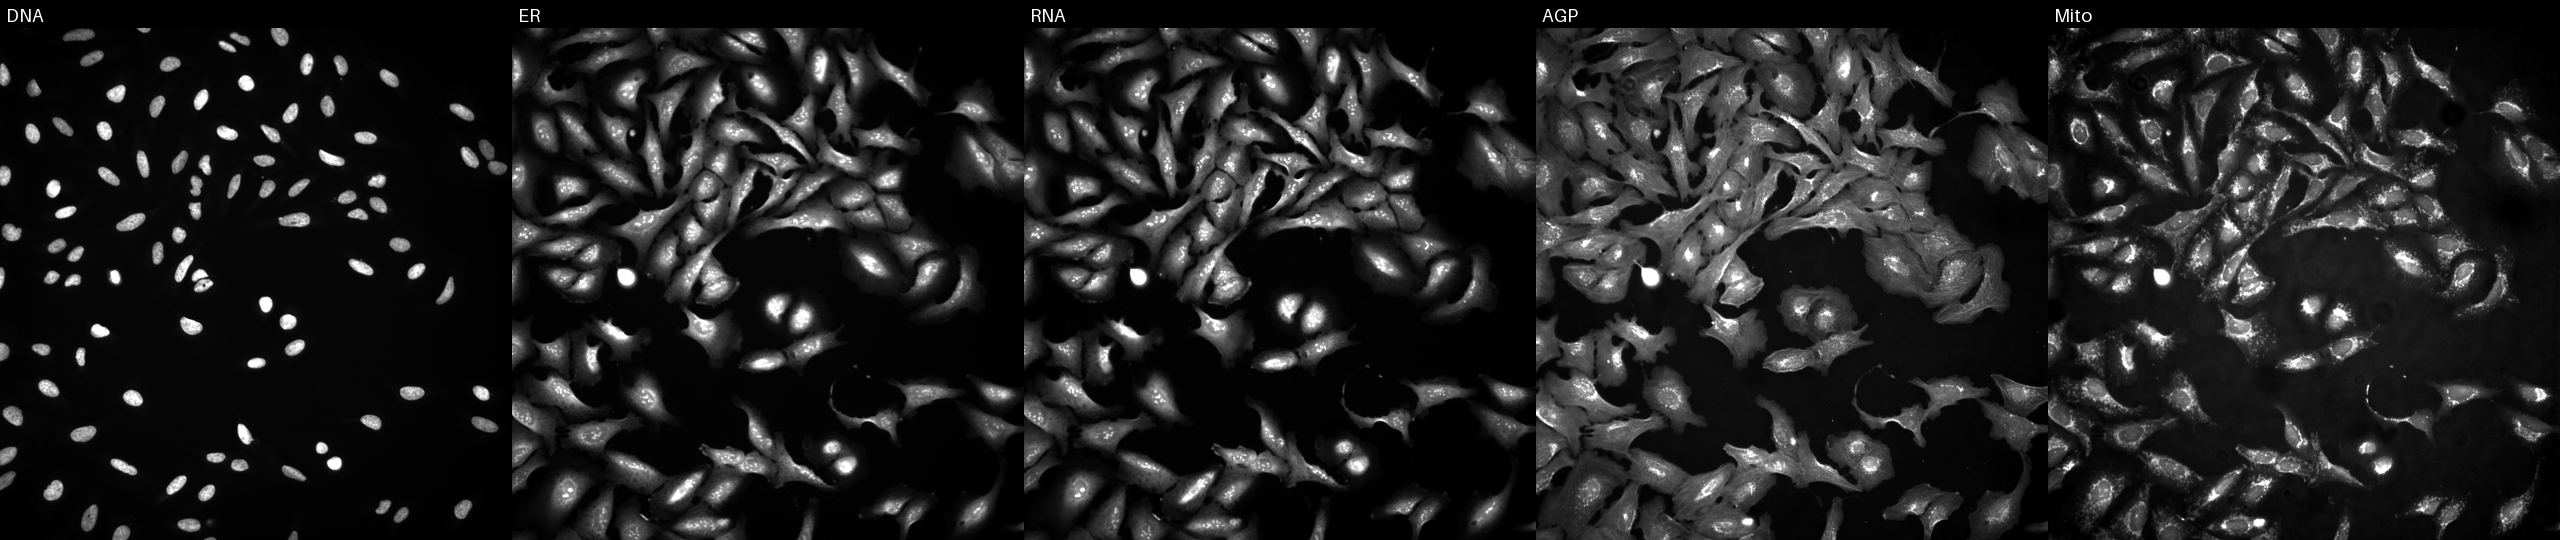
Channels (left→right): DNA, ER, RNA, AGP, and Mito. U2OS osteosarcoma cells expressing HcRed (ORF negative control) (JUMP id JCP2022_915129). Cell Painting assay, JUMP-CP dataset.